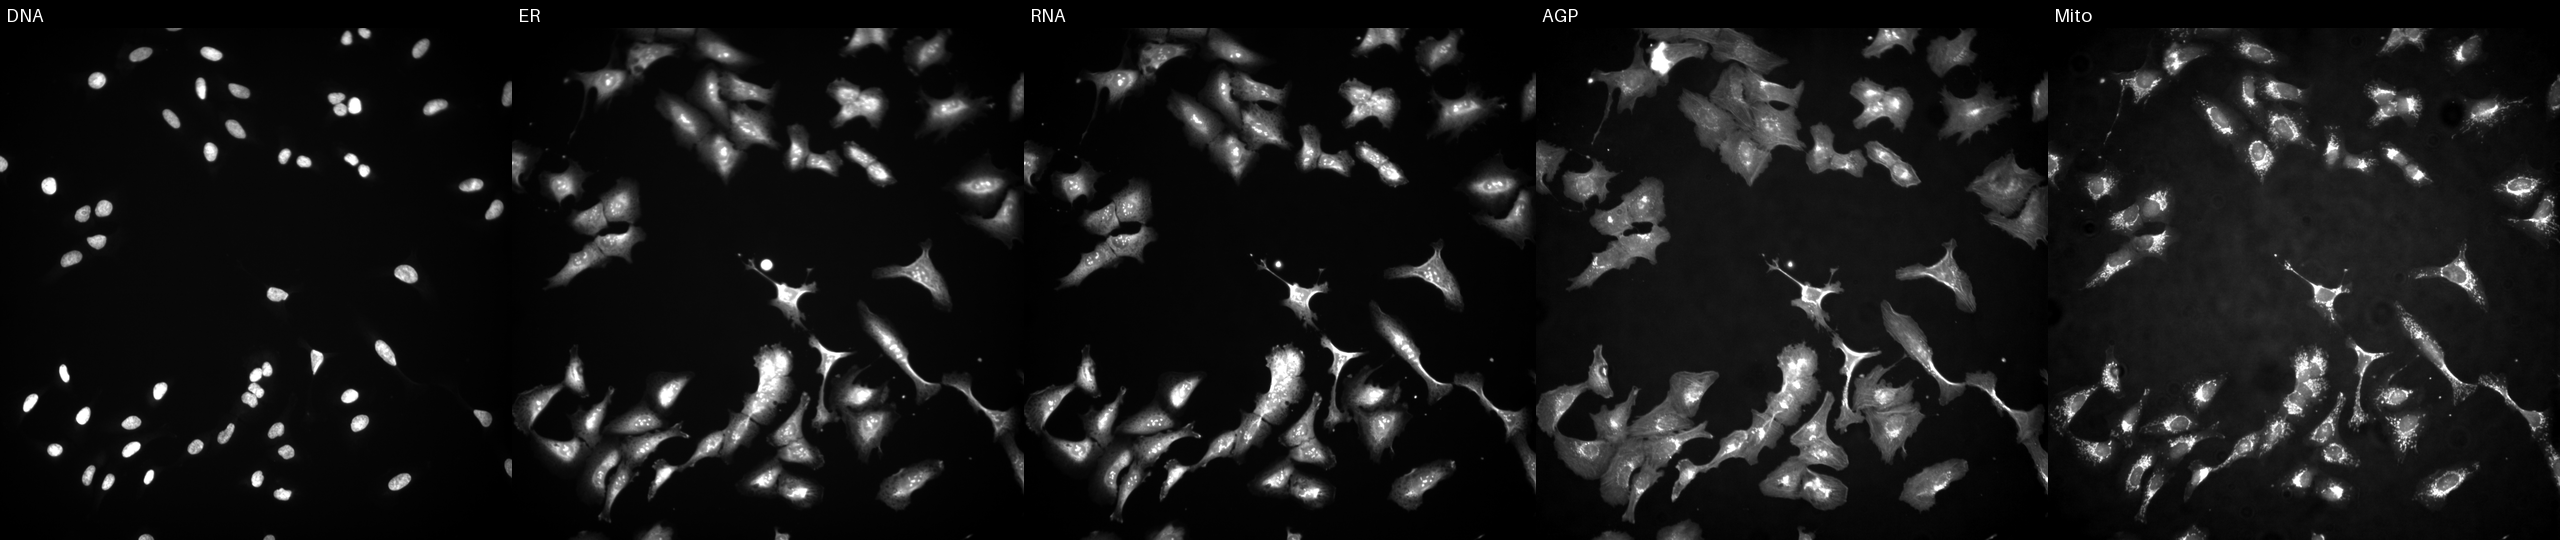
JUMP Cell Painting — ORF plate. U2OS cells overexpressing PHC1 via ORF transduction (JUMP id JCP2022_910061). The five panels, left to right, show DNA (nuclei); ER (endoplasmic reticulum); RNA (nucleoli and cytoplasmic RNA); AGP (actin cytoskeleton, Golgi, and plasma membrane); Mito (mitochondria). Source 4, plate BR00117035, well D13.